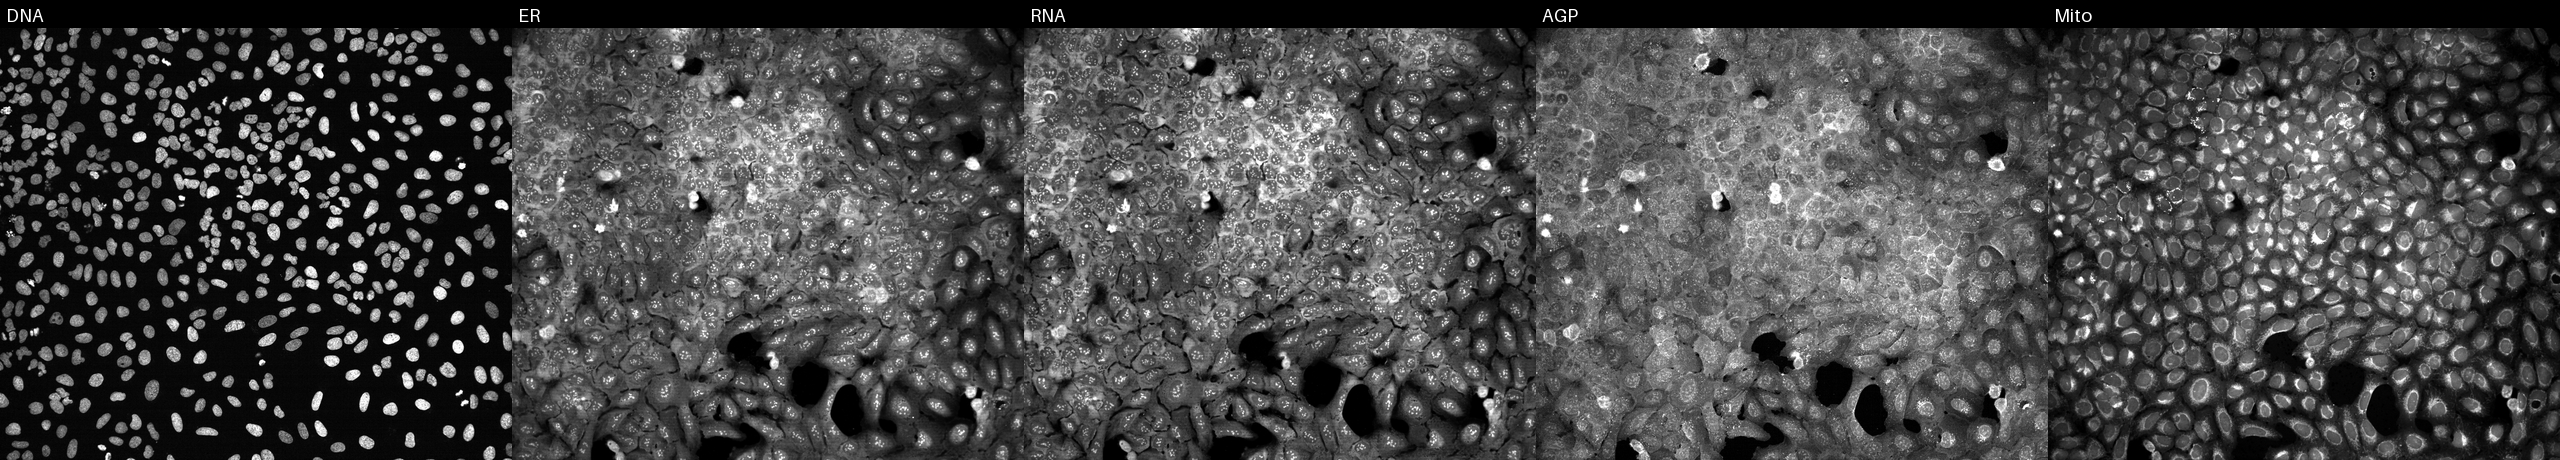
JUMP Cell Painting — CRISPR plate. U2OS cells CRISPR-edited to disrupt HMOX2. Panels show, left to right, DNA (nuclei); ER (endoplasmic reticulum); RNA (nucleoli and cytoplasmic RNA); AGP (actin cytoskeleton, Golgi, and plasma membrane); Mito (mitochondria).